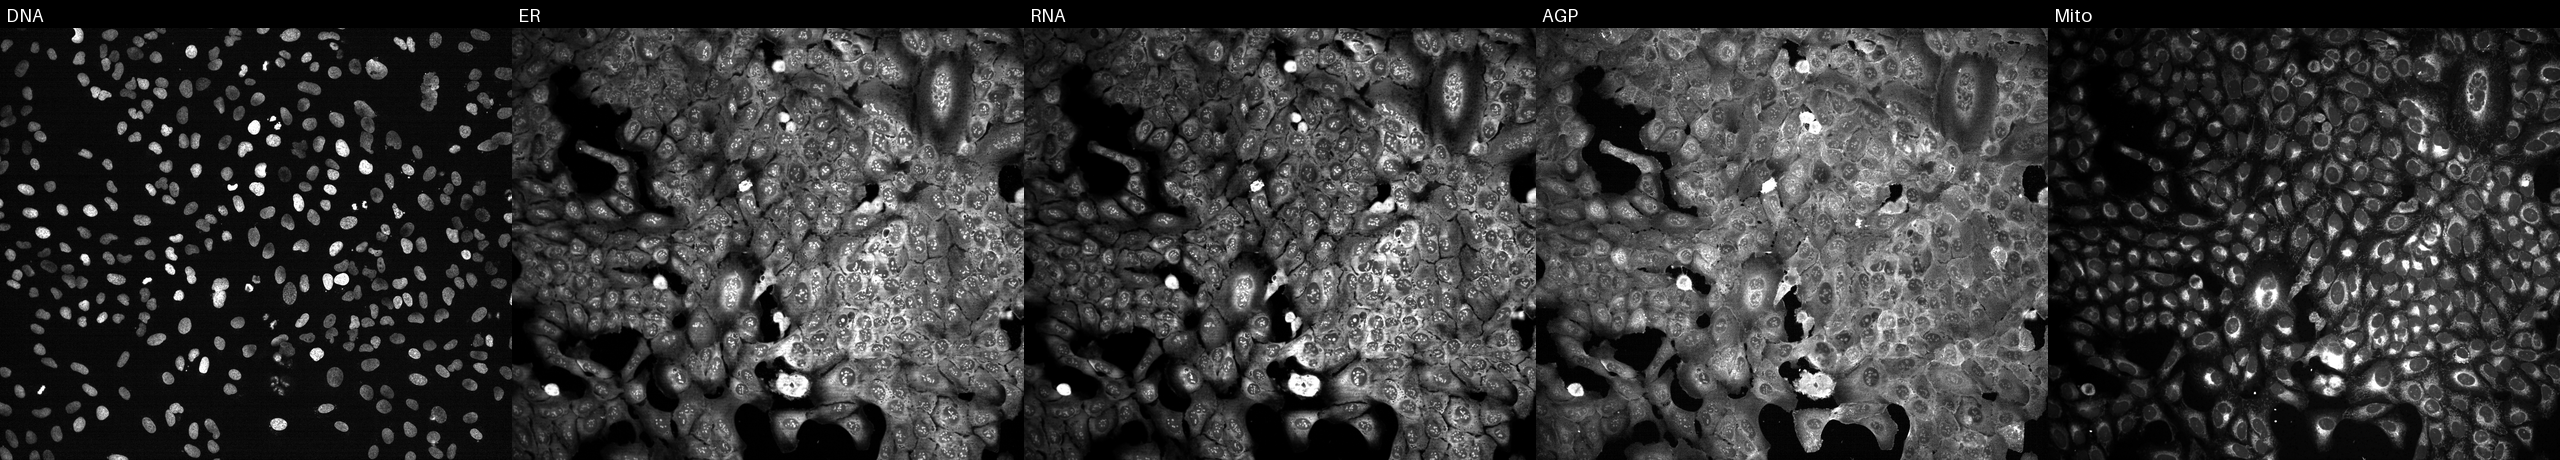
High-content fluorescence microscopy (Cell Painting). Cell line: U2OS. Perturbation: with TMED10 knocked out by CRISPR (JUMP id JCP2022_807126). Channels (left→right): DNA (nuclei); ER (endoplasmic reticulum); RNA (nucleoli and cytoplasmic RNA); AGP (actin cytoskeleton, Golgi, and plasma membrane); Mito (mitochondria).